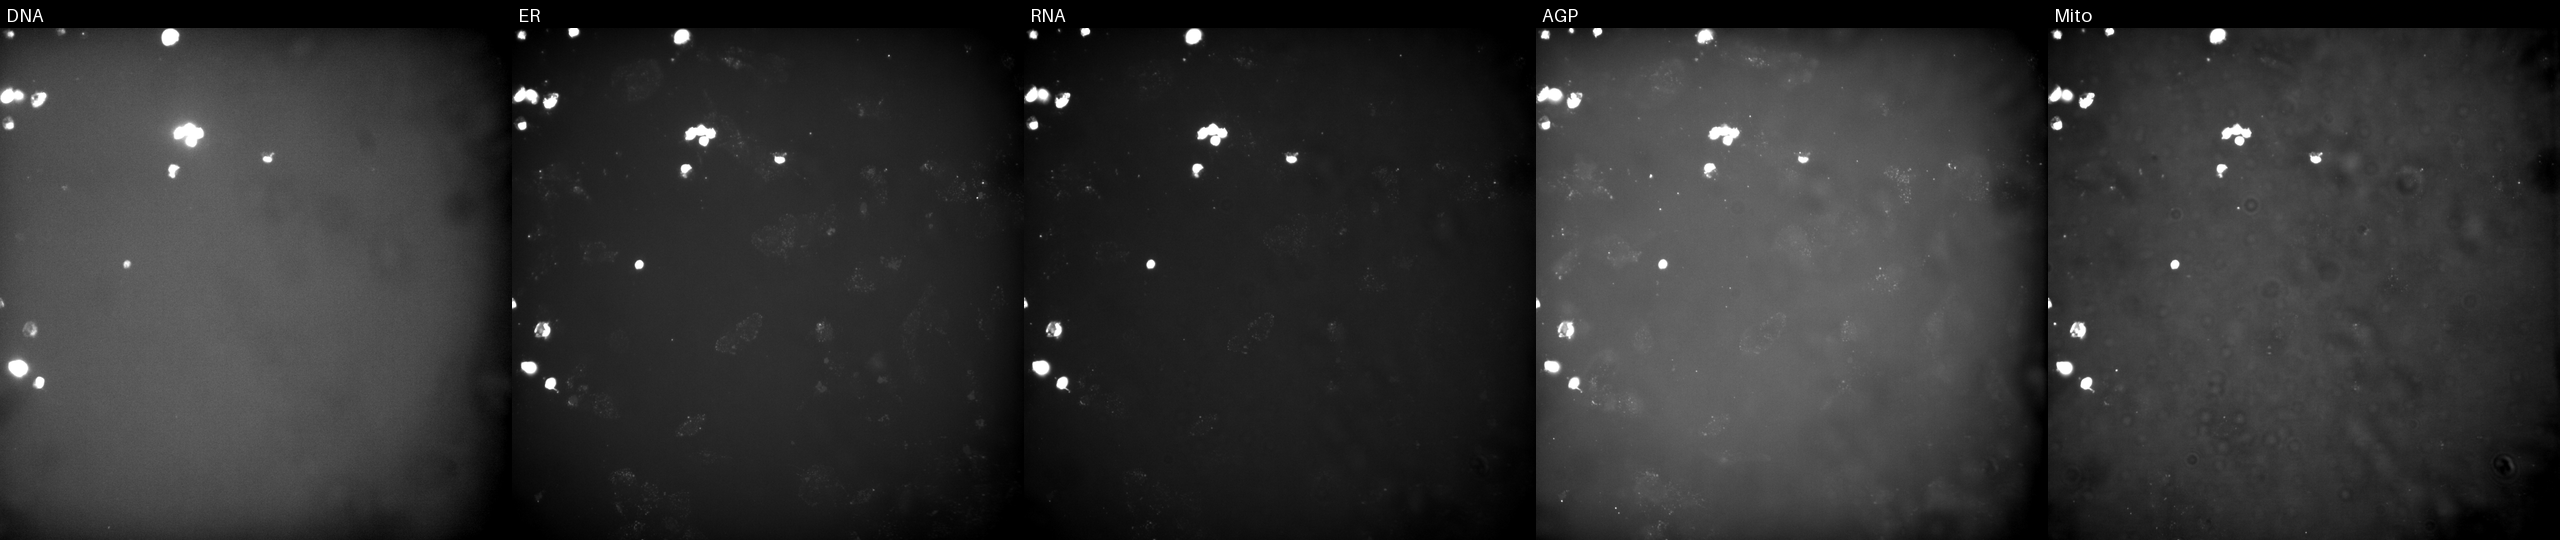
High-content fluorescence microscopy (Cell Painting). Cell line: U2OS. Perturbation: perturbed with a small-molecule compound (InChIKey AYEWPLSGPARBDX-UHFFFAOYSA-N) (JUMP id JCP2022_004605). From left to right: DNA, ER, RNA, AGP, and Mito.